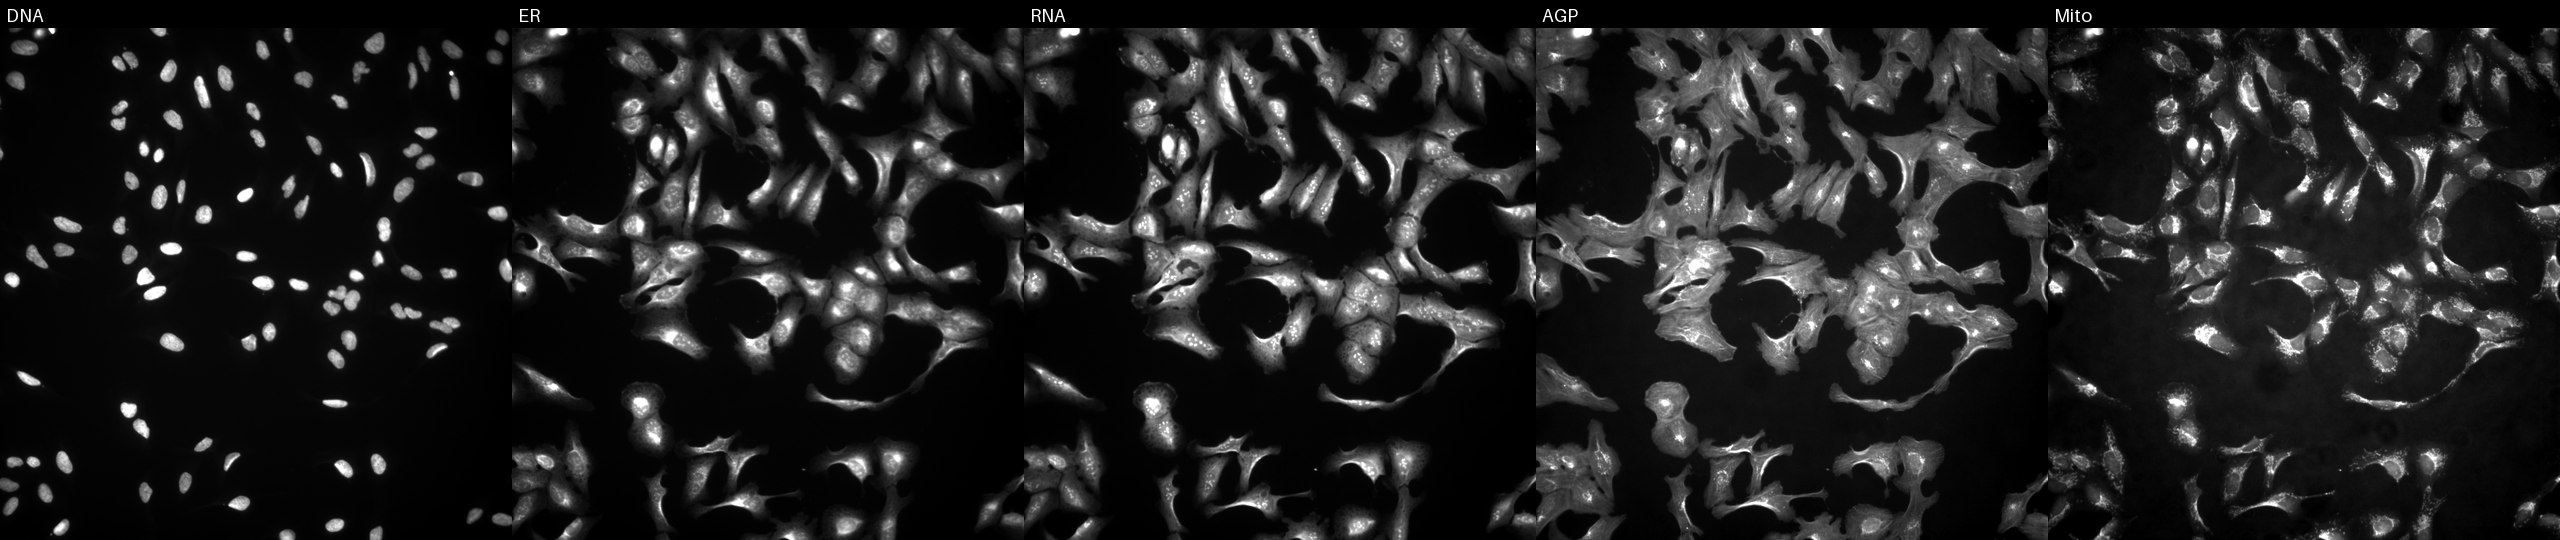
High-content fluorescence microscopy (Cell Painting). Cell line: U2OS. Perturbation: overexpressing CD1D via ORF transduction (JUMP id JCP2022_900222). From left to right: DNA (nuclei); ER (endoplasmic reticulum); RNA (nucleoli and cytoplasmic RNA); AGP (actin cytoskeleton, Golgi, and plasma membrane); Mito (mitochondria).